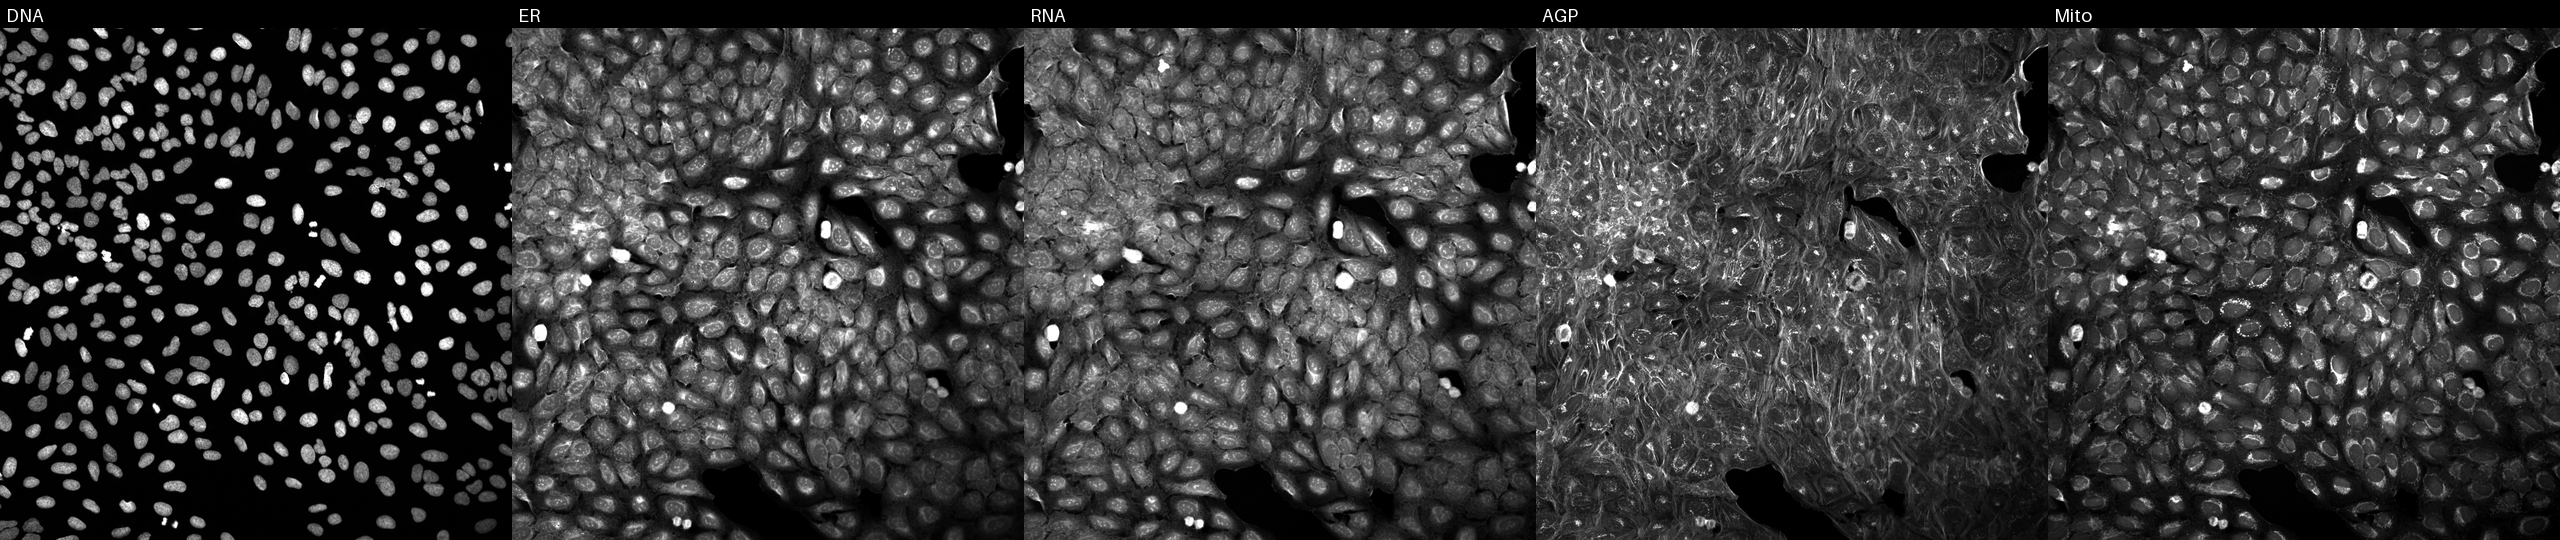
Five-channel Cell Painting image of U2OS cells treated with DMSO vehicle only (negative control) (JUMP id JCP2022_033924). Channels (left→right): Hoechst 33342, concanavalin A, SYTO 14, phalloidin and WGA, MitoTracker. Source 5, plate ACPJUM012, well N20.